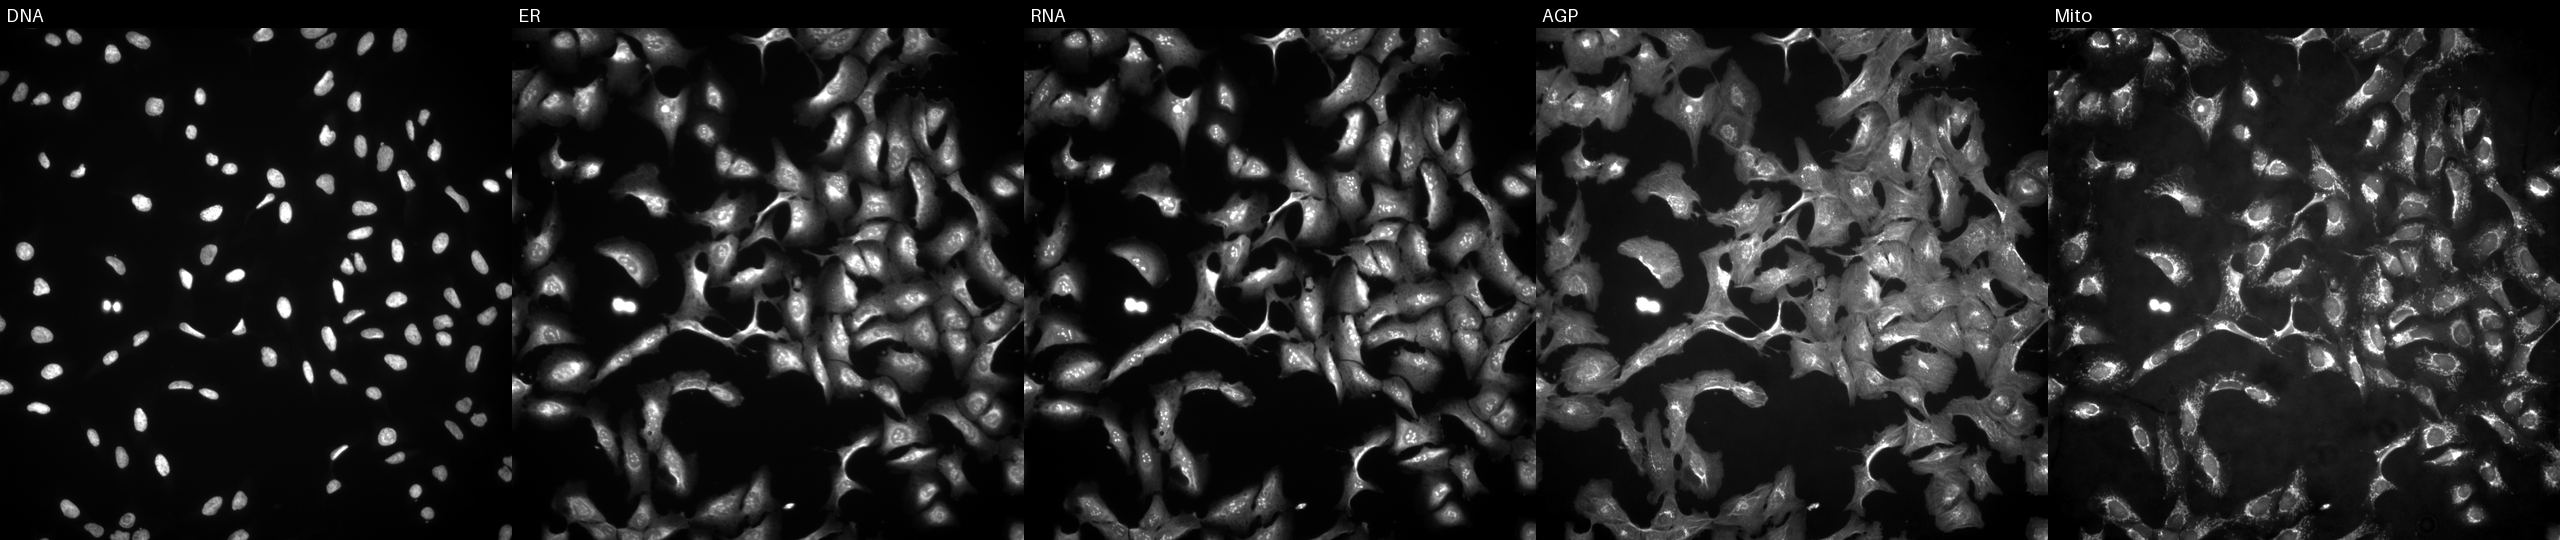
The five panels, left to right, show DNA, ER, RNA, AGP, and Mito. U2OS osteosarcoma cells overexpressing RASSF2 via ORF transduction (JUMP id JCP2022_902096). Cell Painting assay, JUMP-CP dataset. Source 4, plate BR00123509, well M12.